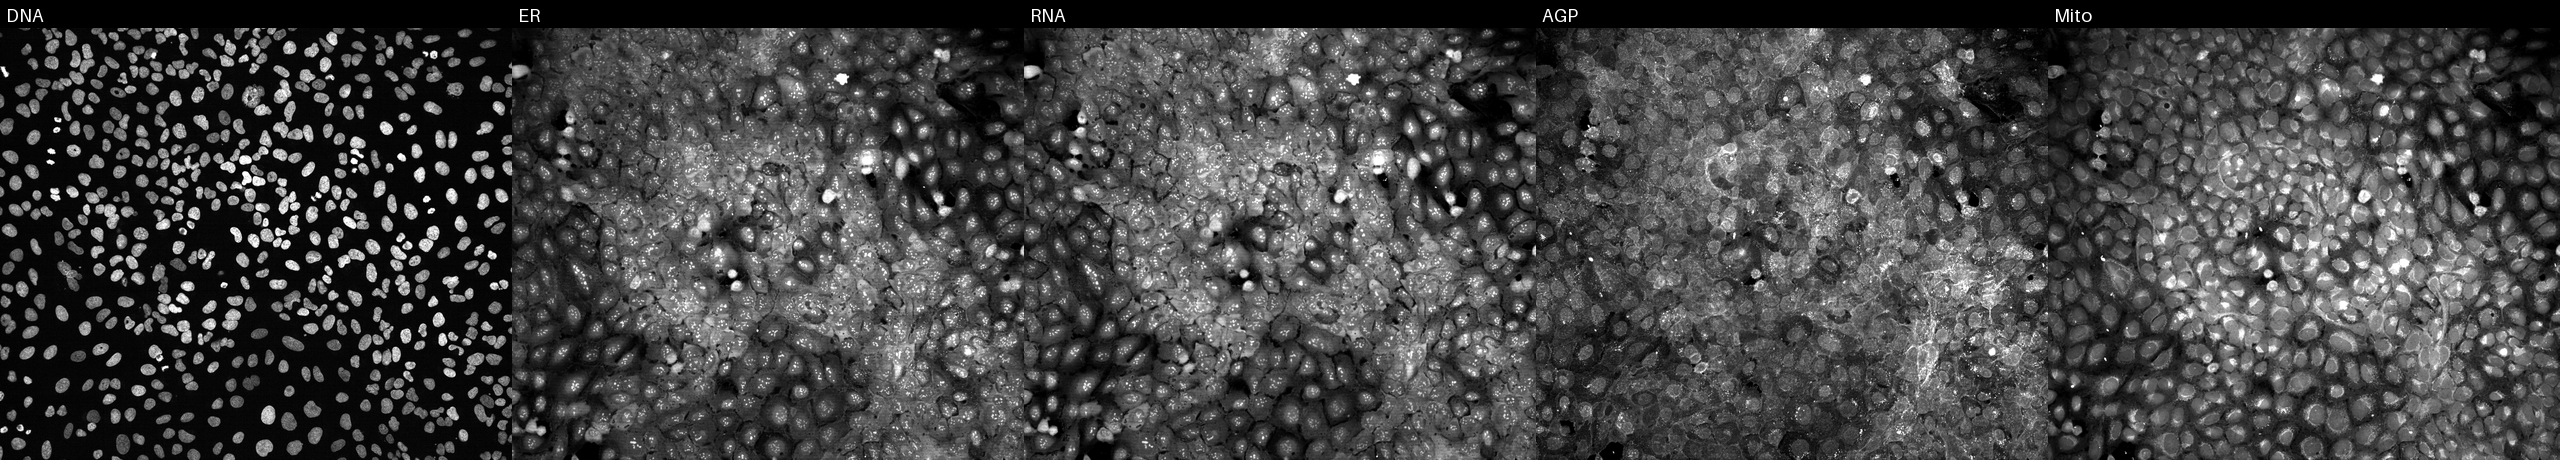
Five-channel Cell Painting image of U2OS cells treated with DMSO vehicle only (negative control). The five panels, left to right, show Hoechst 33342, concanavalin A, SYTO 14, phalloidin and WGA, MitoTracker. Source 13, plate CP-CC9-R1-01, well F02.